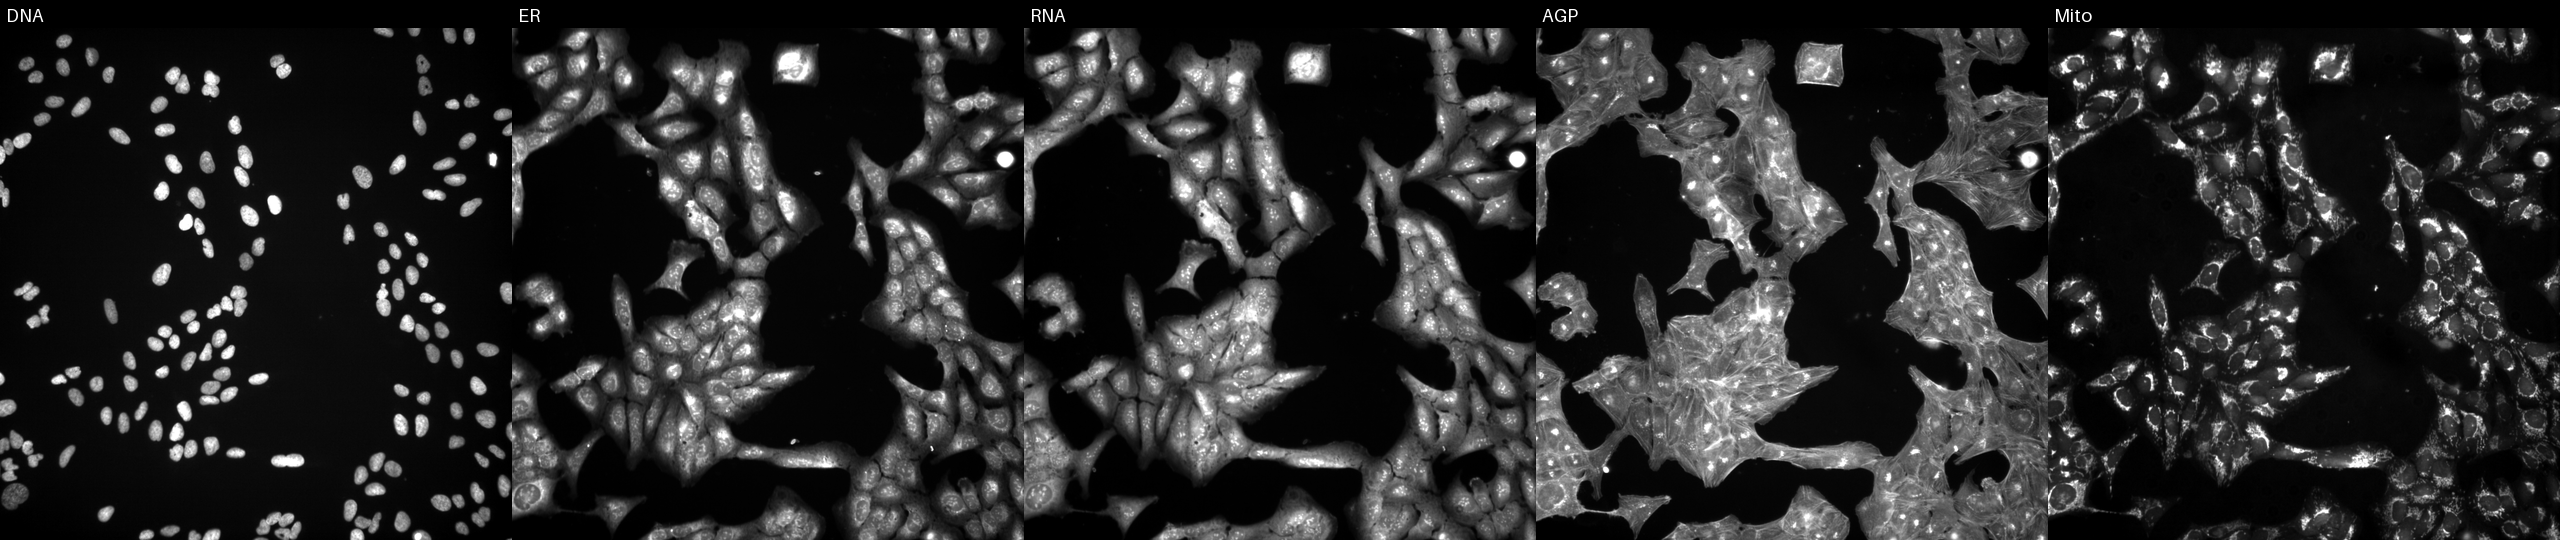
U2OS cells, Cell Painting assay, treated with a small-molecule compound (InChIKey NITYDPDXAAFEIT-UHFFFAOYSA-N) (JUMP id JCP2022_059269). Panels show, left to right, DNA, ER, RNA, AGP, and Mito. Each panel is percentile-stretched 16-bit fluorescence.